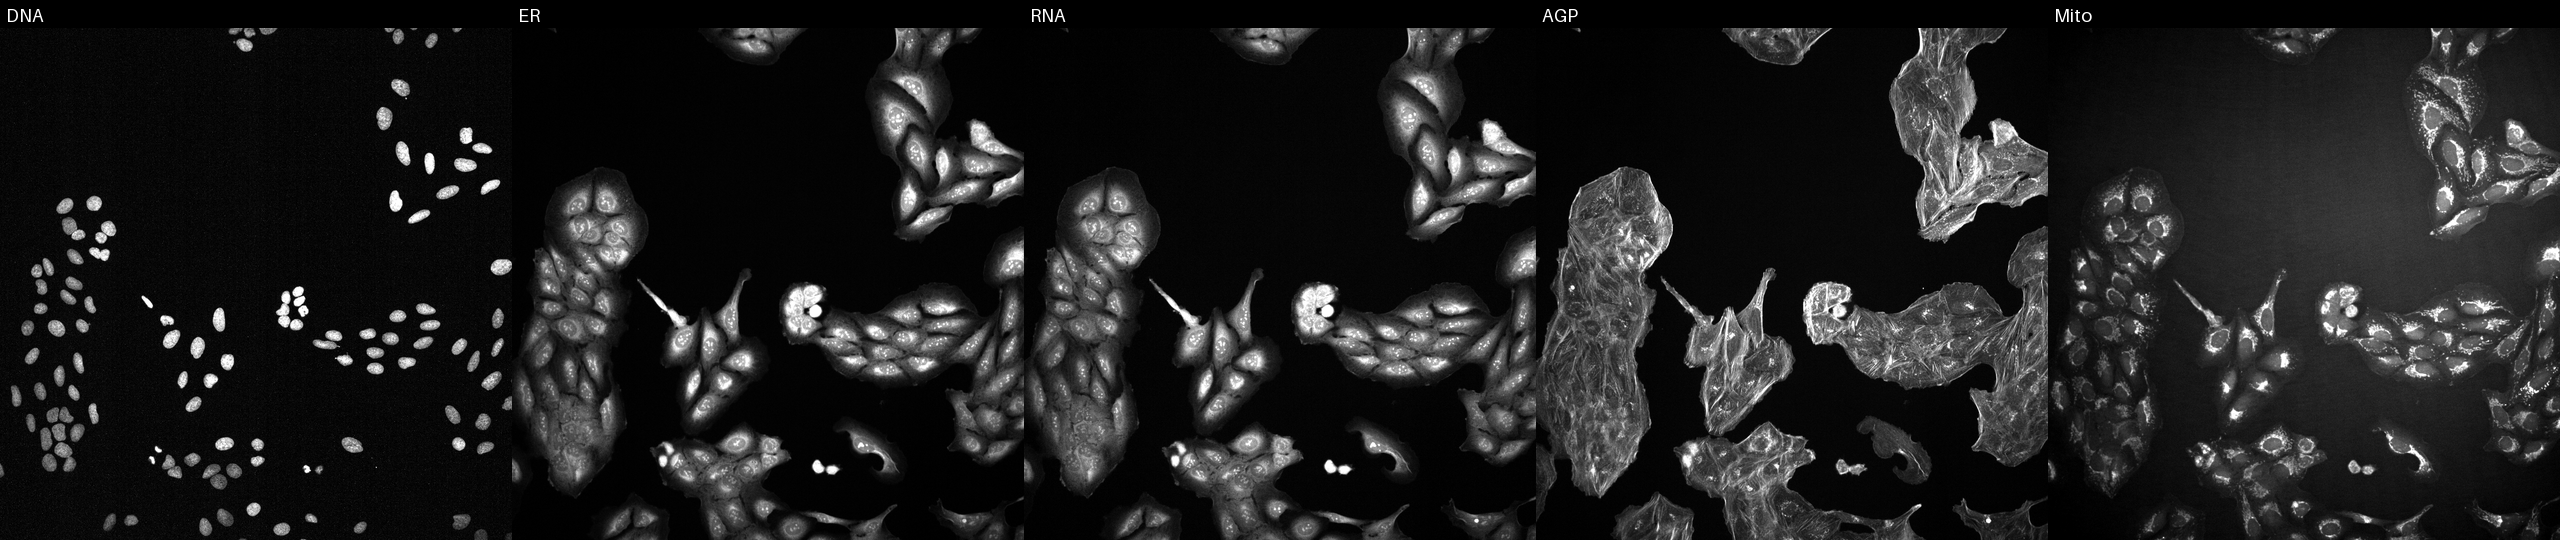
High-content fluorescence microscopy (Cell Painting). Cell line: U2OS. Perturbation: exposed to DMSO alone as a negative control. Panels show, left to right, DNA, ER, RNA, AGP, and Mito.